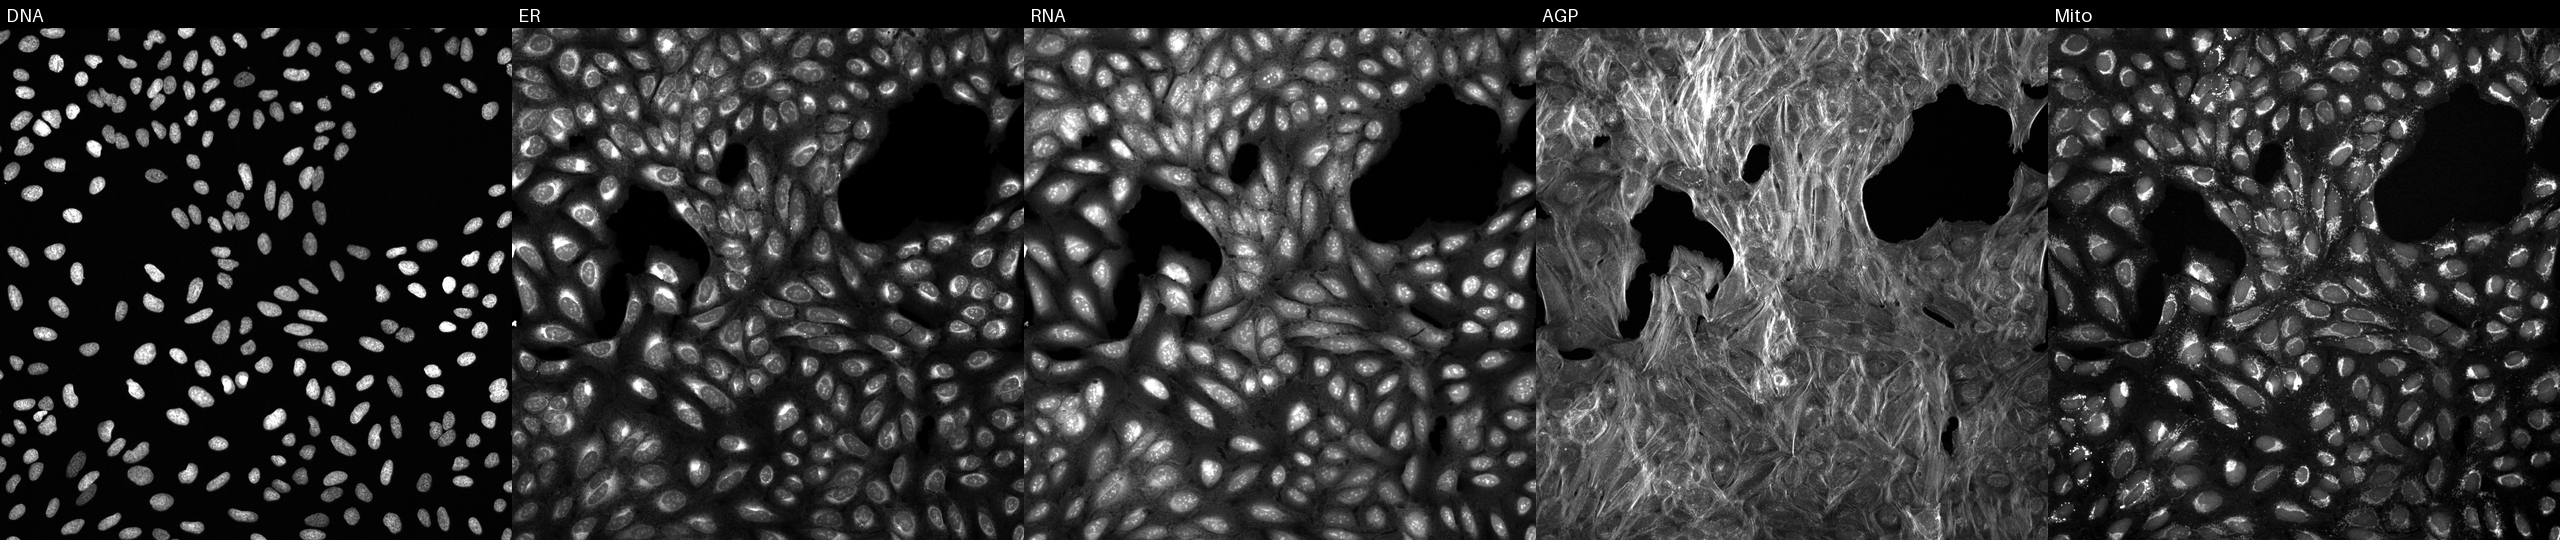
High-content fluorescence microscopy (Cell Painting). Cell line: U2OS. Perturbation: exposed to a small-molecule compound (JUMP id JCP2022_050873). The five panels, left to right, show DNA, ER, RNA, AGP, and Mito. Source 6, plate 110000293093, well J21.